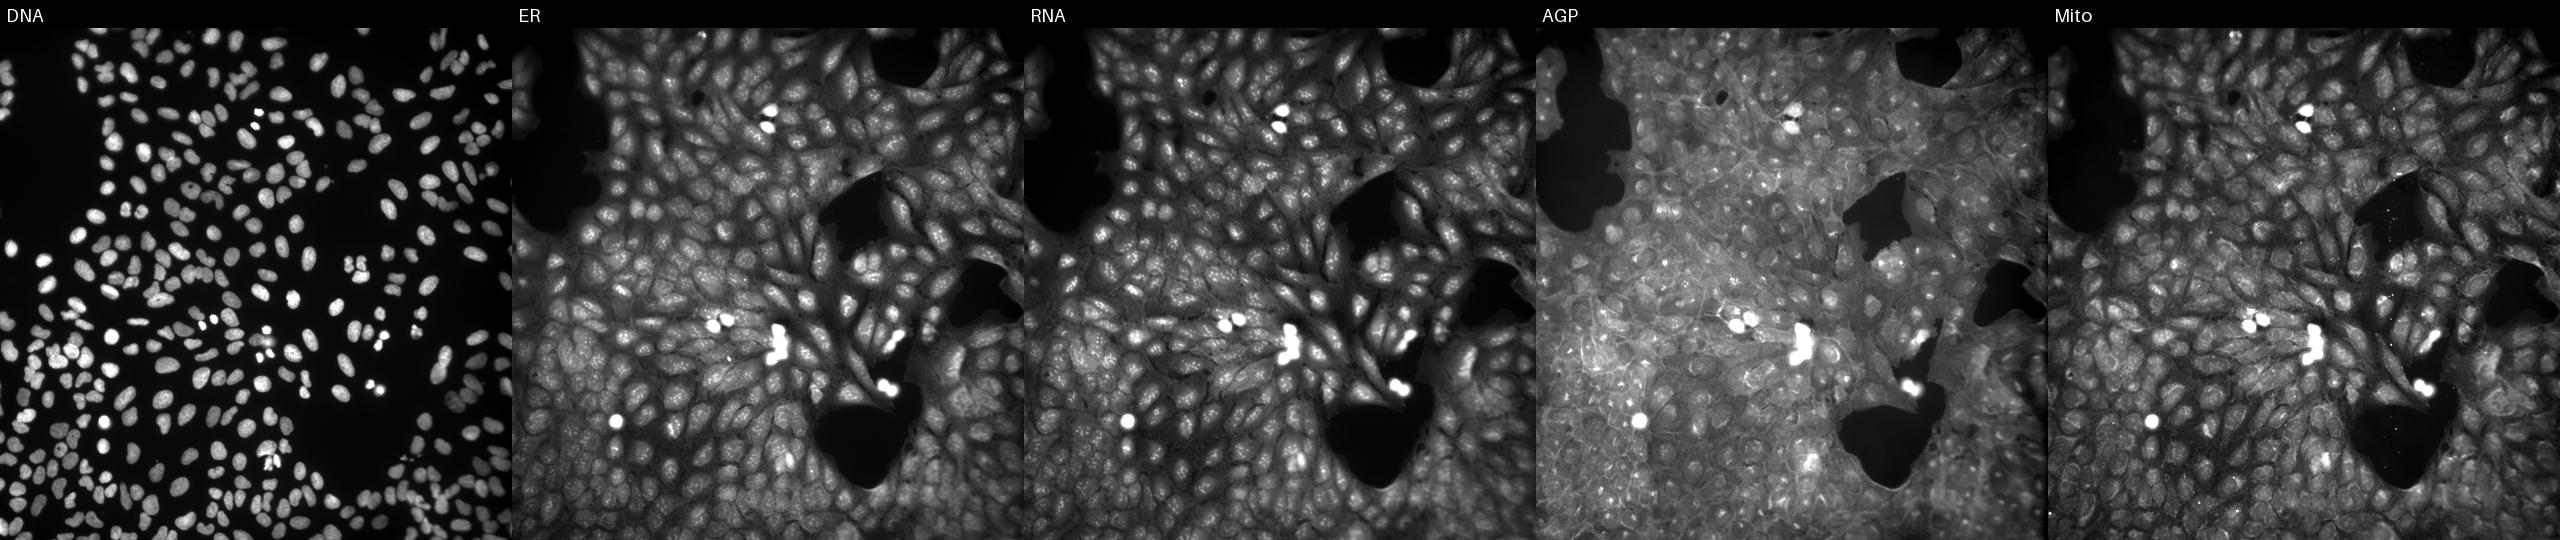
U2OS cells, Cell Painting assay, perturbed with a small-molecule compound [SMILES: C=CCn1c(SCC(=O)NCc2ccc3c(c2)OCO3)nc2scc(-c3ccccc3)c2c1=O]. Channels (left→right): DNA, ER, RNA, AGP, and Mito. Each panel is percentile-stretched 16-bit fluorescence.